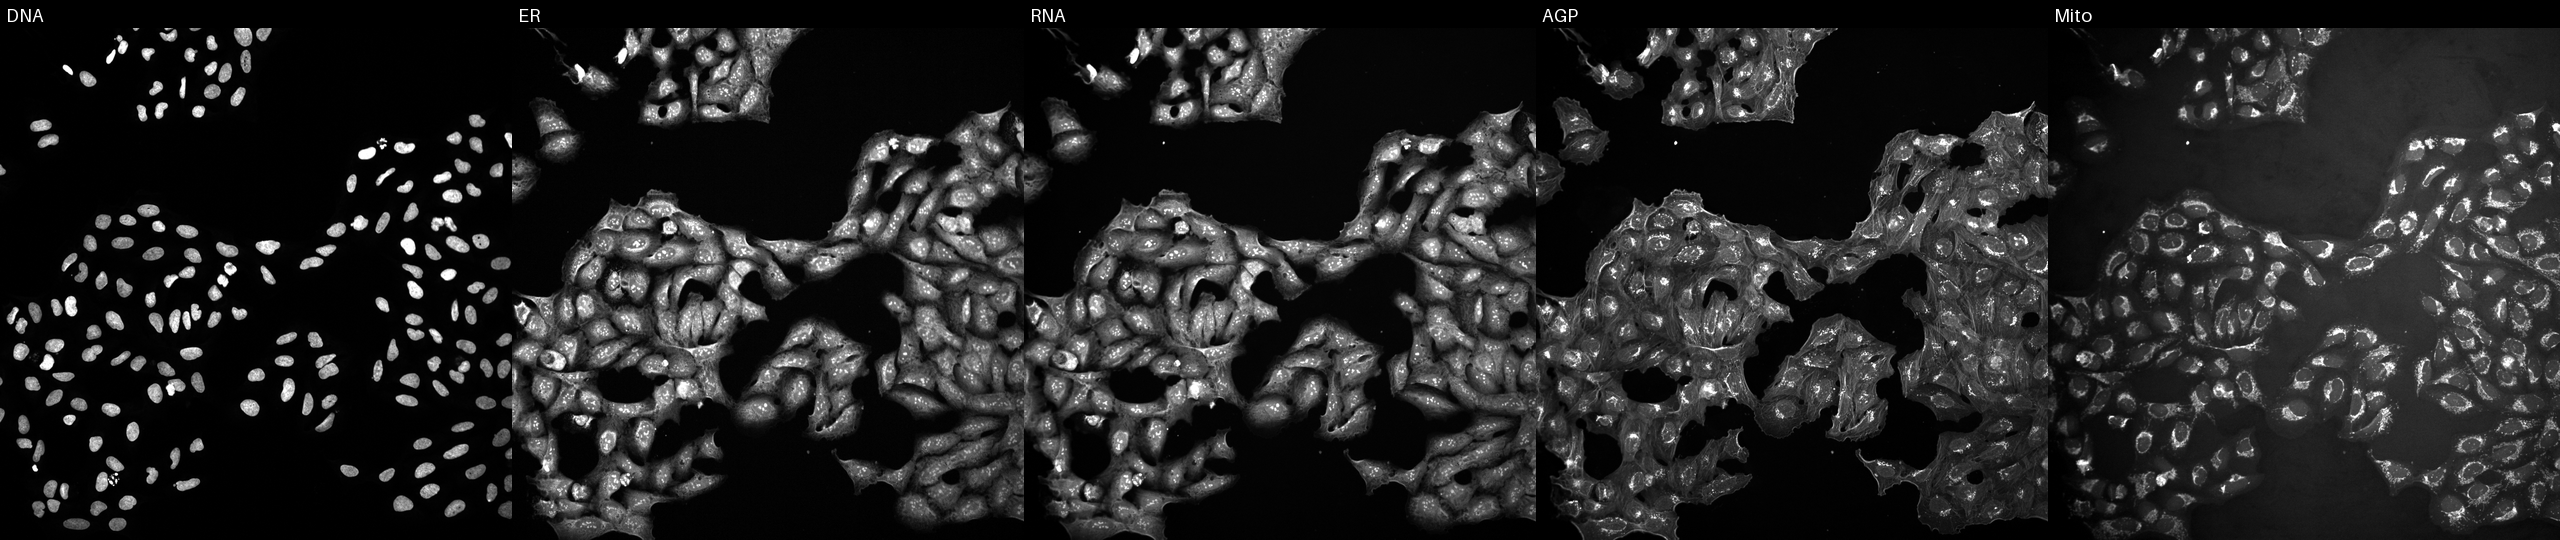
JUMP Cell Painting — COMPOUND plate. U2OS cells exposed to the positive-control compound NVS-PAK1-1 (JUMP id JCP2022_064022). The five panels, left to right, show DNA, ER, RNA, AGP, and Mito. Source 10, plate Dest210531-152149, well B24.